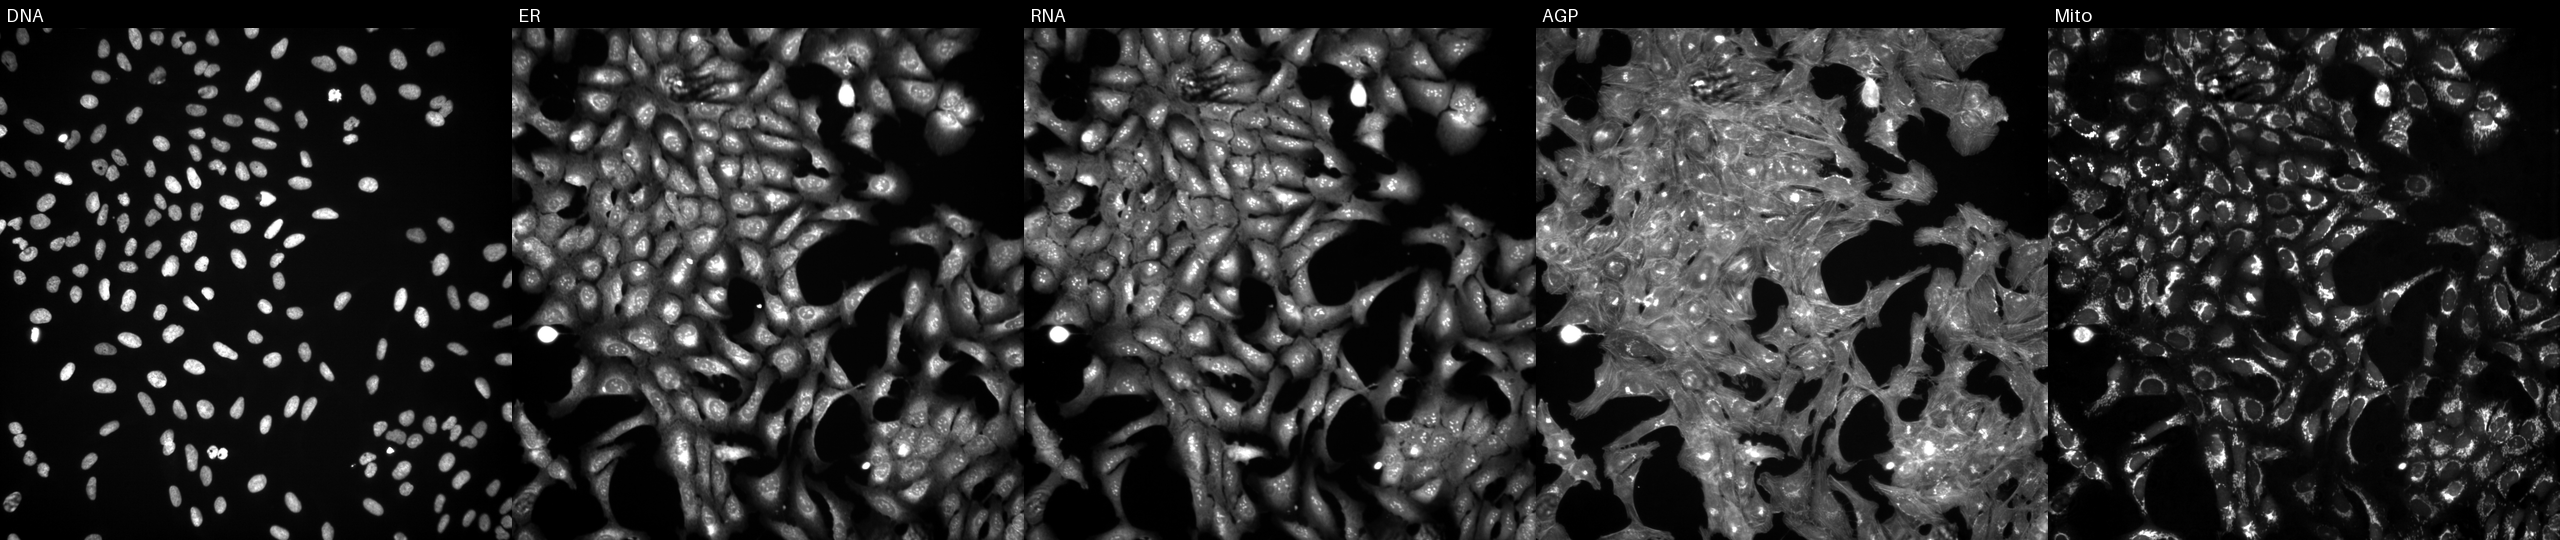
This image strip shows the five Cell Painting channels for a single field of U2OS cells treated with a small-molecule compound. Channels (left→right): Hoechst 33342, concanavalin A, SYTO 14, phalloidin and WGA, MitoTracker.